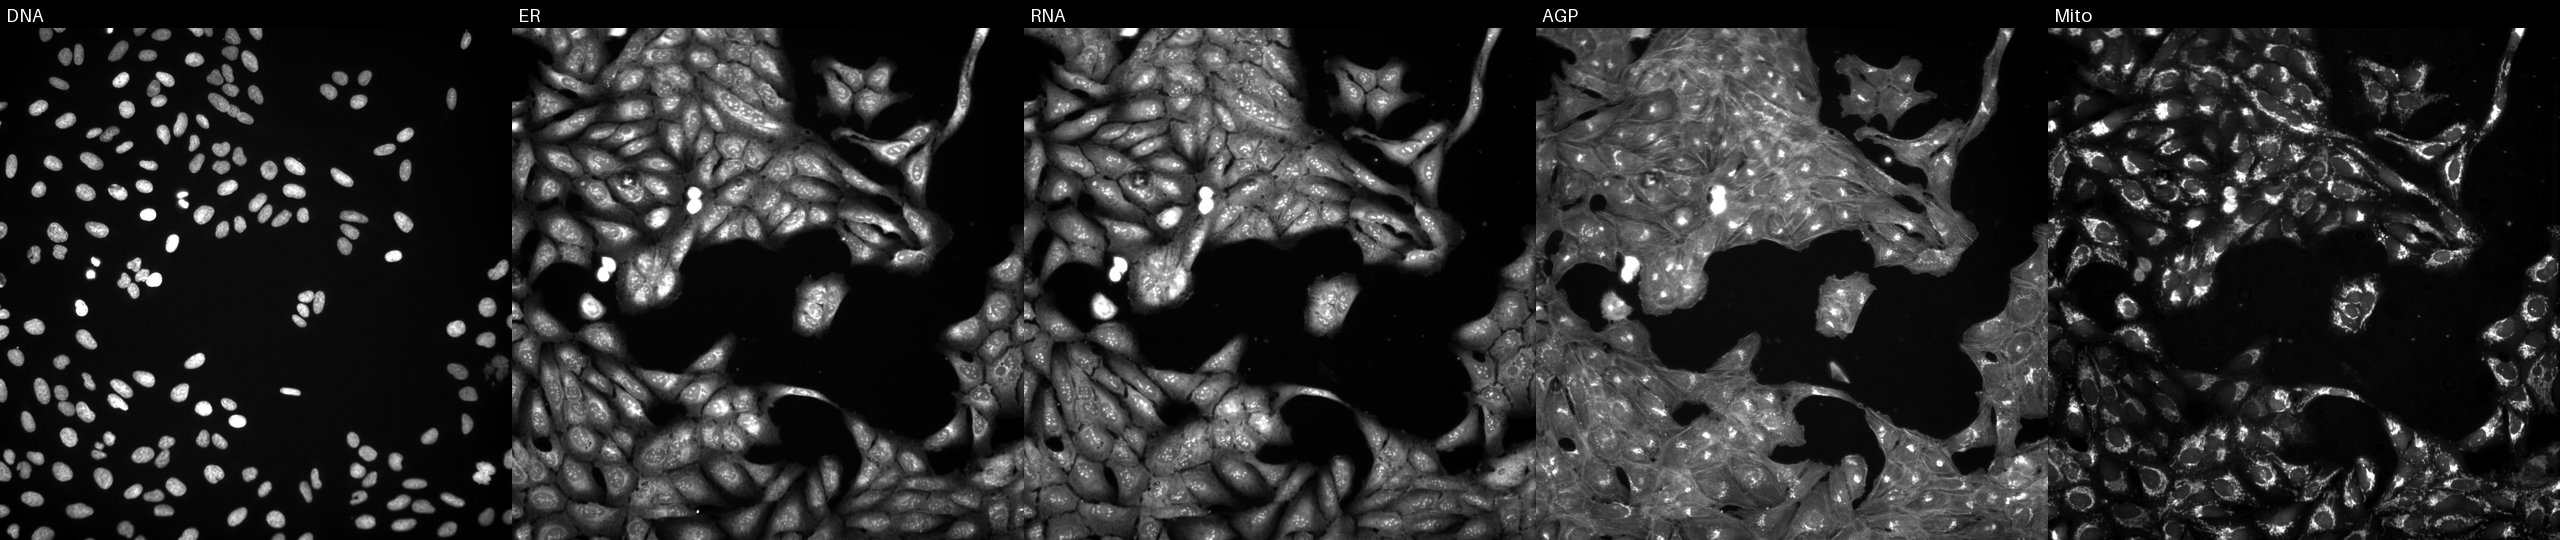
JUMP Cell Painting — COMPOUND plate. U2OS cells exposed to a small-molecule compound (InChIKey VYPADQMWYMNLRM-UHFFFAOYSA-N) [SMILES: Cc1ccc(S(=O)(=O)NC2CCCCC2)c2nsnc12] (JUMP id JCP2022_097162). The five panels, left to right, show Hoechst 33342, concanavalin A, SYTO 14, phalloidin and WGA, MitoTracker. Source 3, plate BR5867a3, well E12.